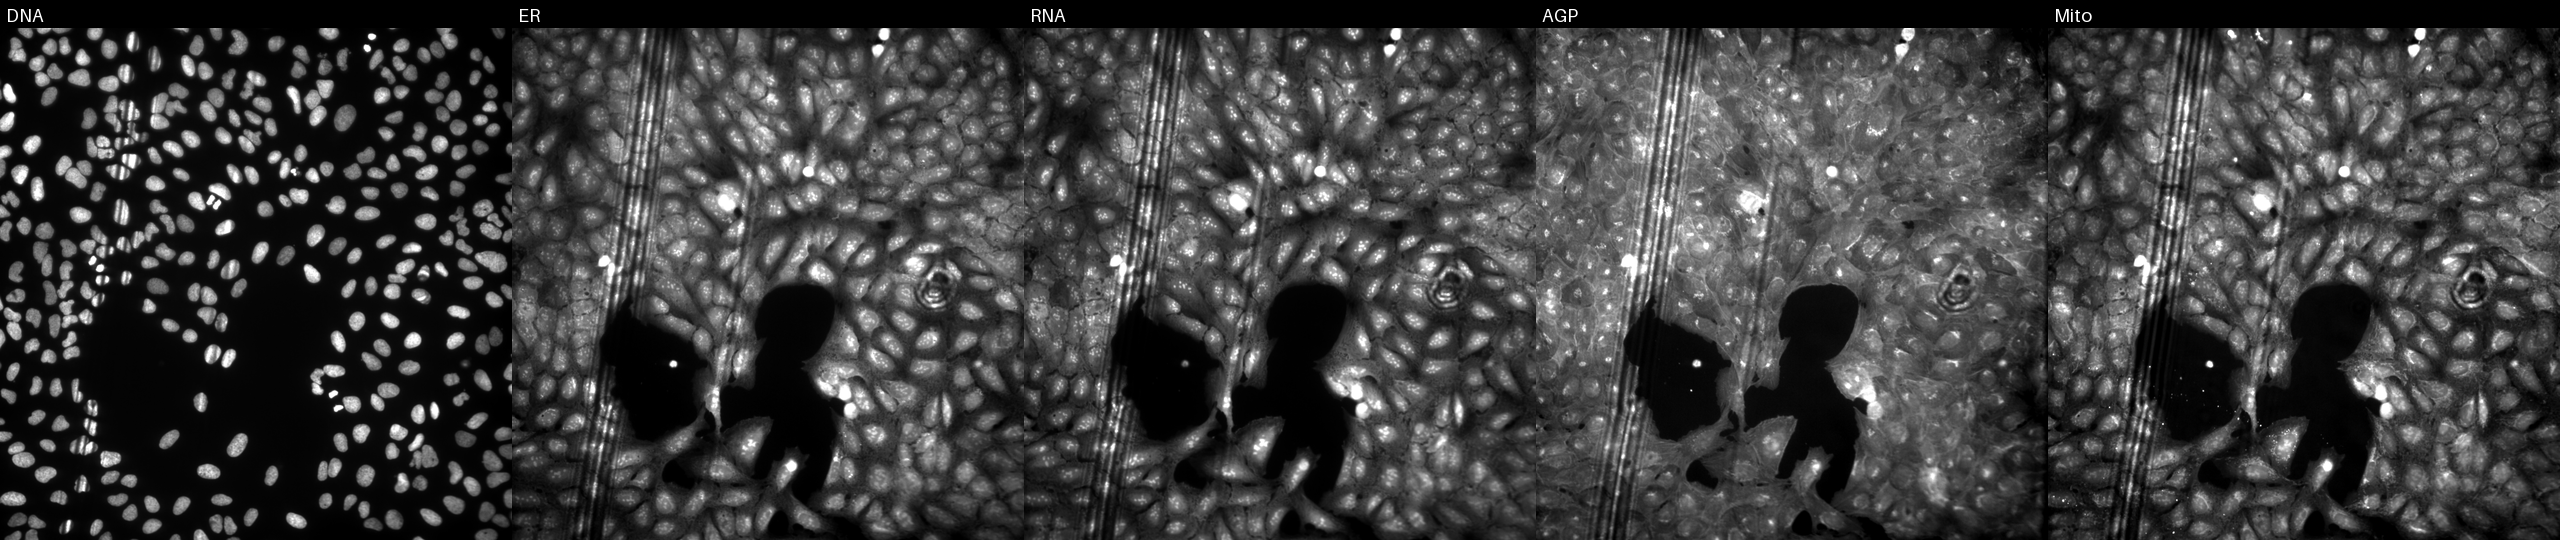
Panels show, left to right, DNA (nuclei); ER (endoplasmic reticulum); RNA (nucleoli and cytoplasmic RNA); AGP (actin cytoskeleton, Golgi, and plasma membrane); Mito (mitochondria). U2OS osteosarcoma cells perturbed with a small-molecule compound (InChIKey GYVMVMXZFZYJNG-UHFFFAOYSA-N) [SMILES: Cc1cc(N2CCN(C(=O)c3cccs3)CC2)c(F)cc1[N+](=O)[O-]]. Cell Painting assay, JUMP-CP dataset. Source 9, plate GR00003381, well W32.